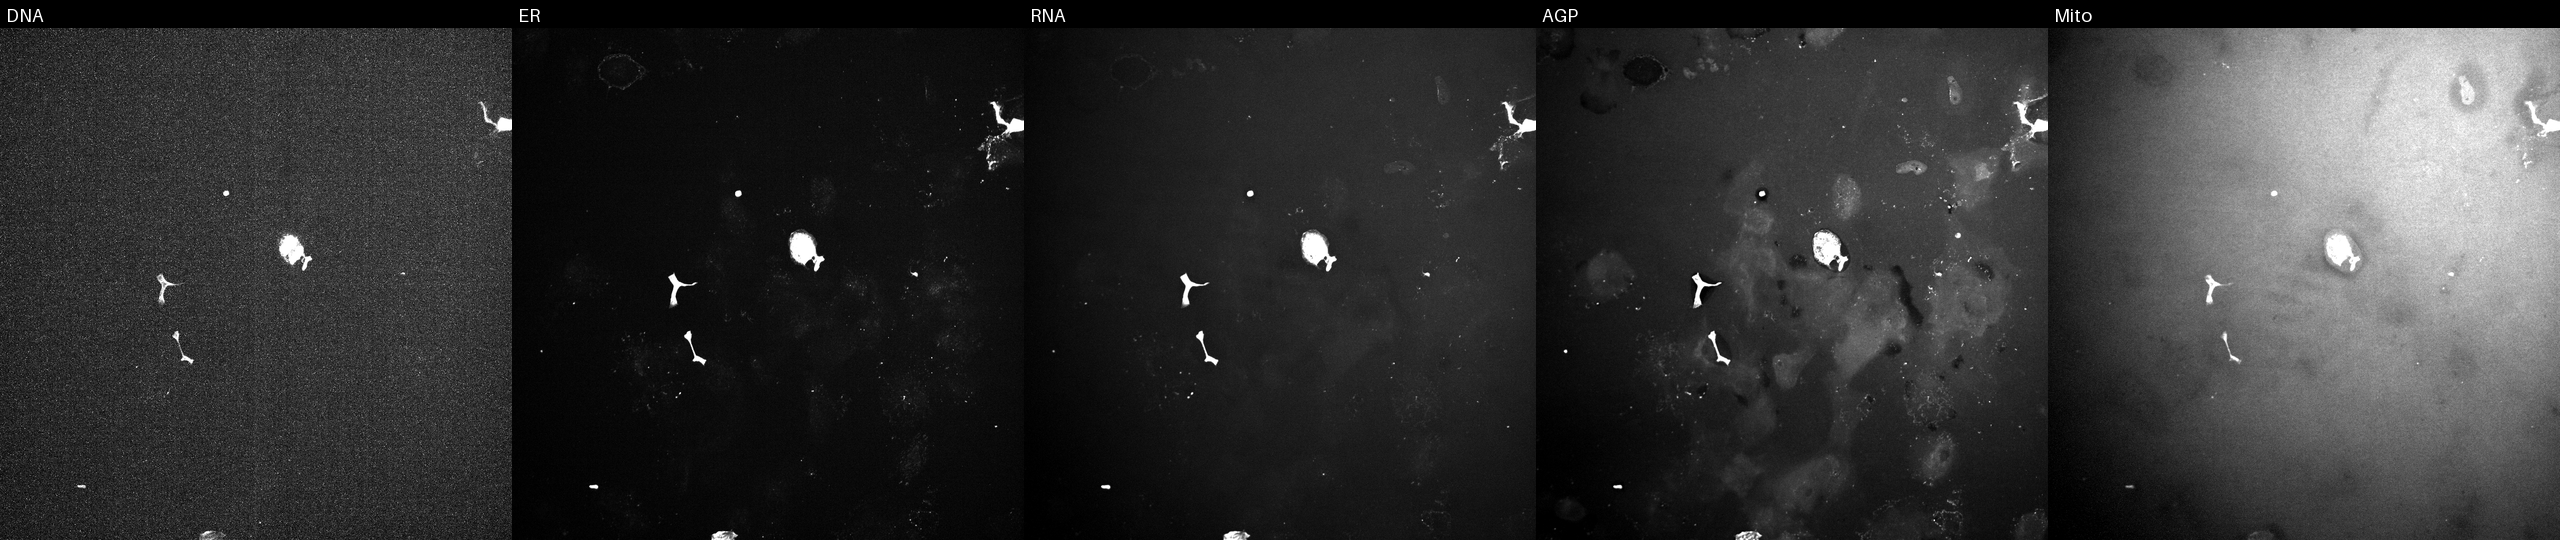
High-content fluorescence microscopy (Cell Painting). Cell line: U2OS. Perturbation: perturbed with a small-molecule compound (InChIKey IAKHMKGGTNLKSZ-UHFFFAOYSA-N) [SMILES: COc1cc2c(c(OC)c1OC)-c1ccc(OC)c(=O)cc1C(NC(C)=O)CC2] (JUMP id JCP2022_033814). The five panels, left to right, show Hoechst 33342, concanavalin A, SYTO 14, phalloidin and WGA, MitoTracker.